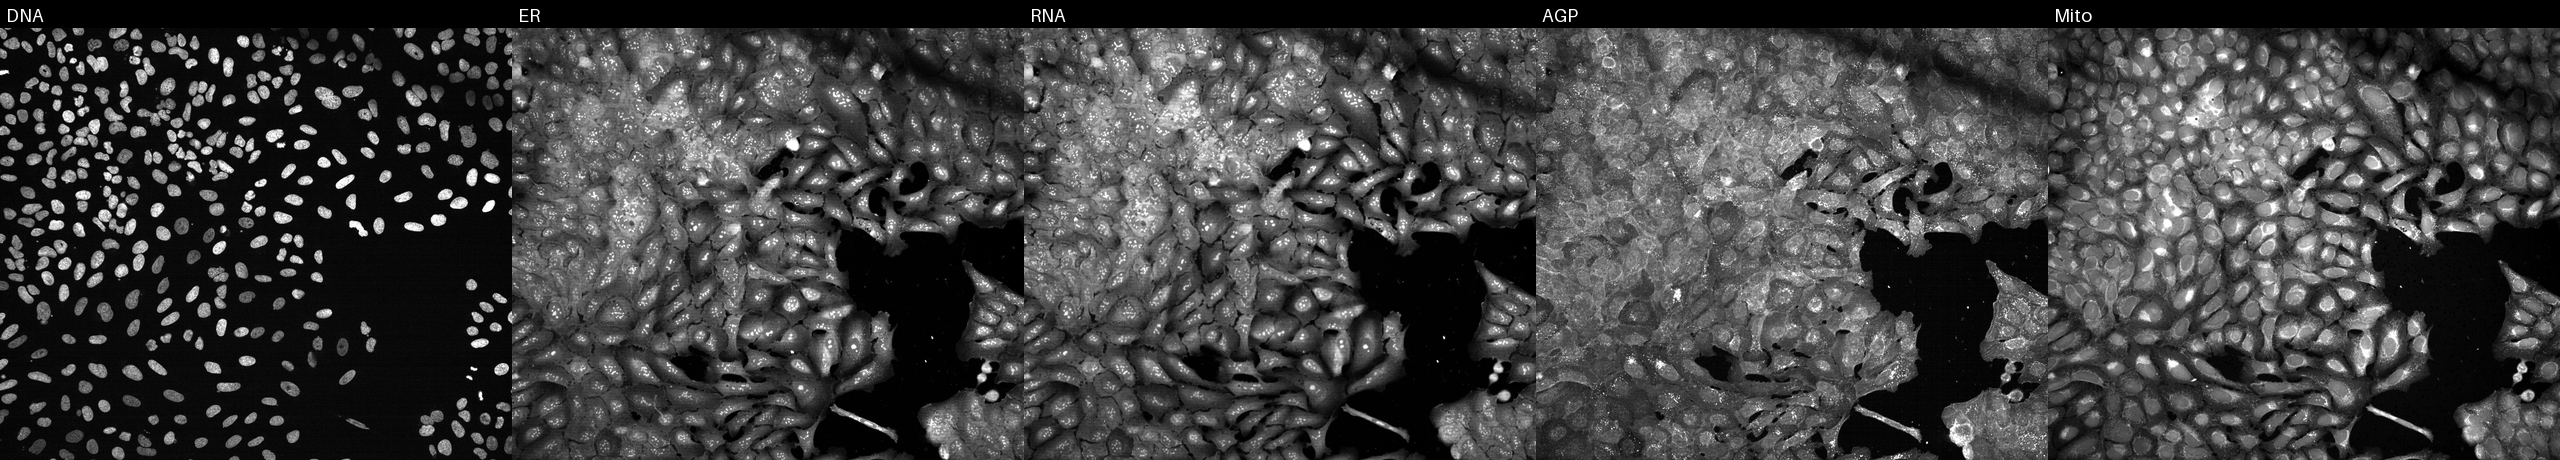
Panels show, left to right, DNA (nuclei); ER (endoplasmic reticulum); RNA (nucleoli and cytoplasmic RNA); AGP (actin cytoskeleton, Golgi, and plasma membrane); Mito (mitochondria). U2OS osteosarcoma cells following CRISPR knockout of ANGPTL3 (JUMP id JCP2022_800458). Cell Painting assay, JUMP-CP dataset.